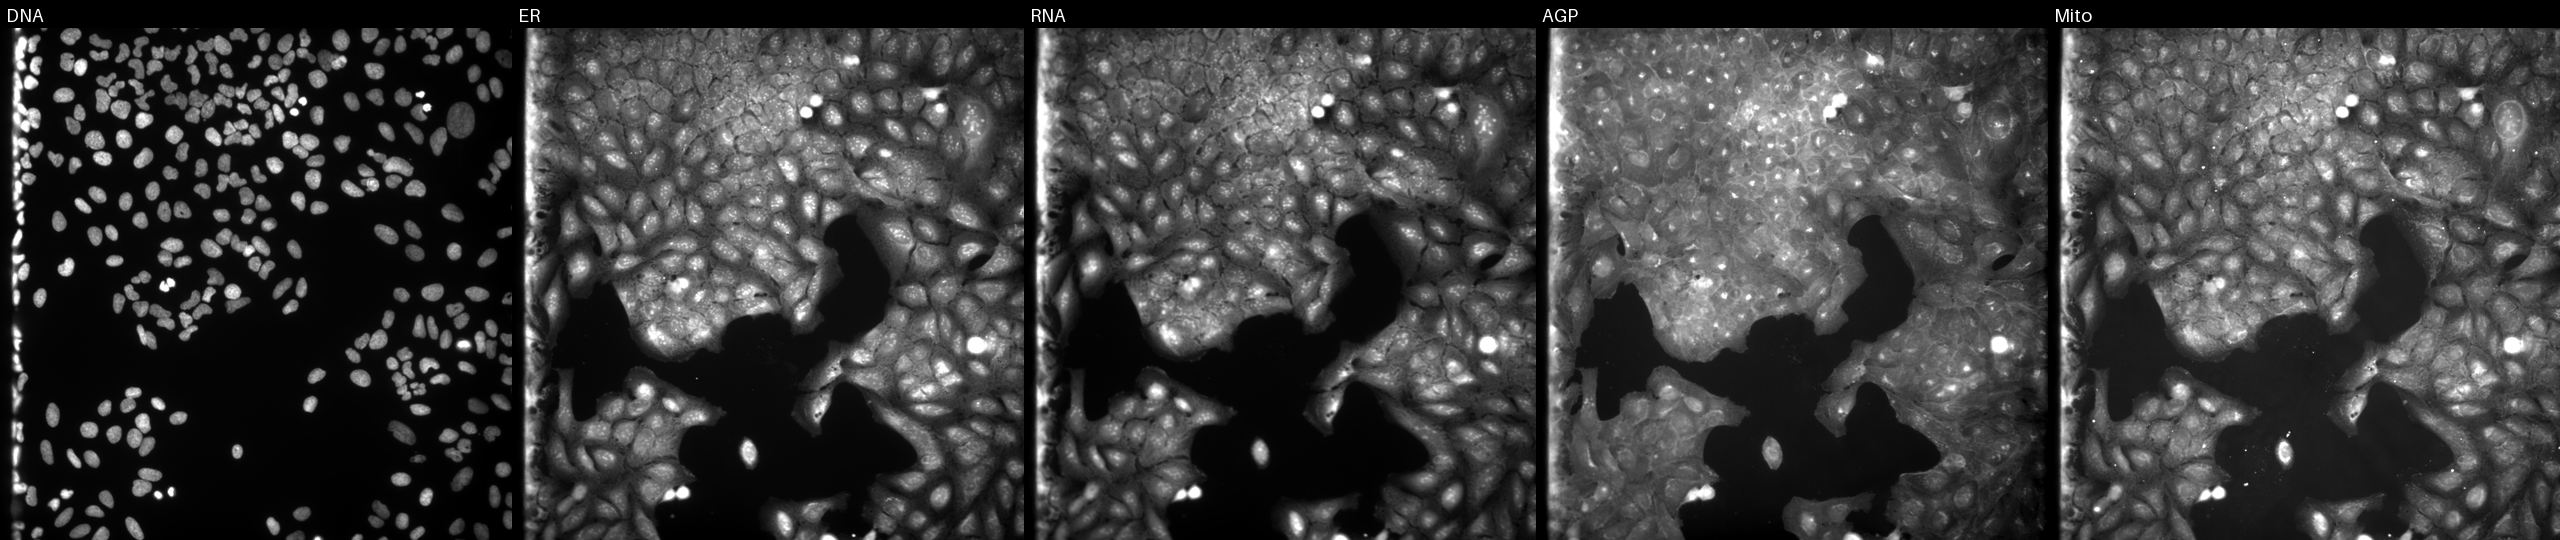
High-content fluorescence microscopy (Cell Painting). Cell line: U2OS. Perturbation: treated with a small-molecule compound (InChIKey YDGDUFZDKHMJPB-UHFFFAOYSA-N). The five panels, left to right, show Hoechst 33342, concanavalin A, SYTO 14, phalloidin and WGA, MitoTracker.